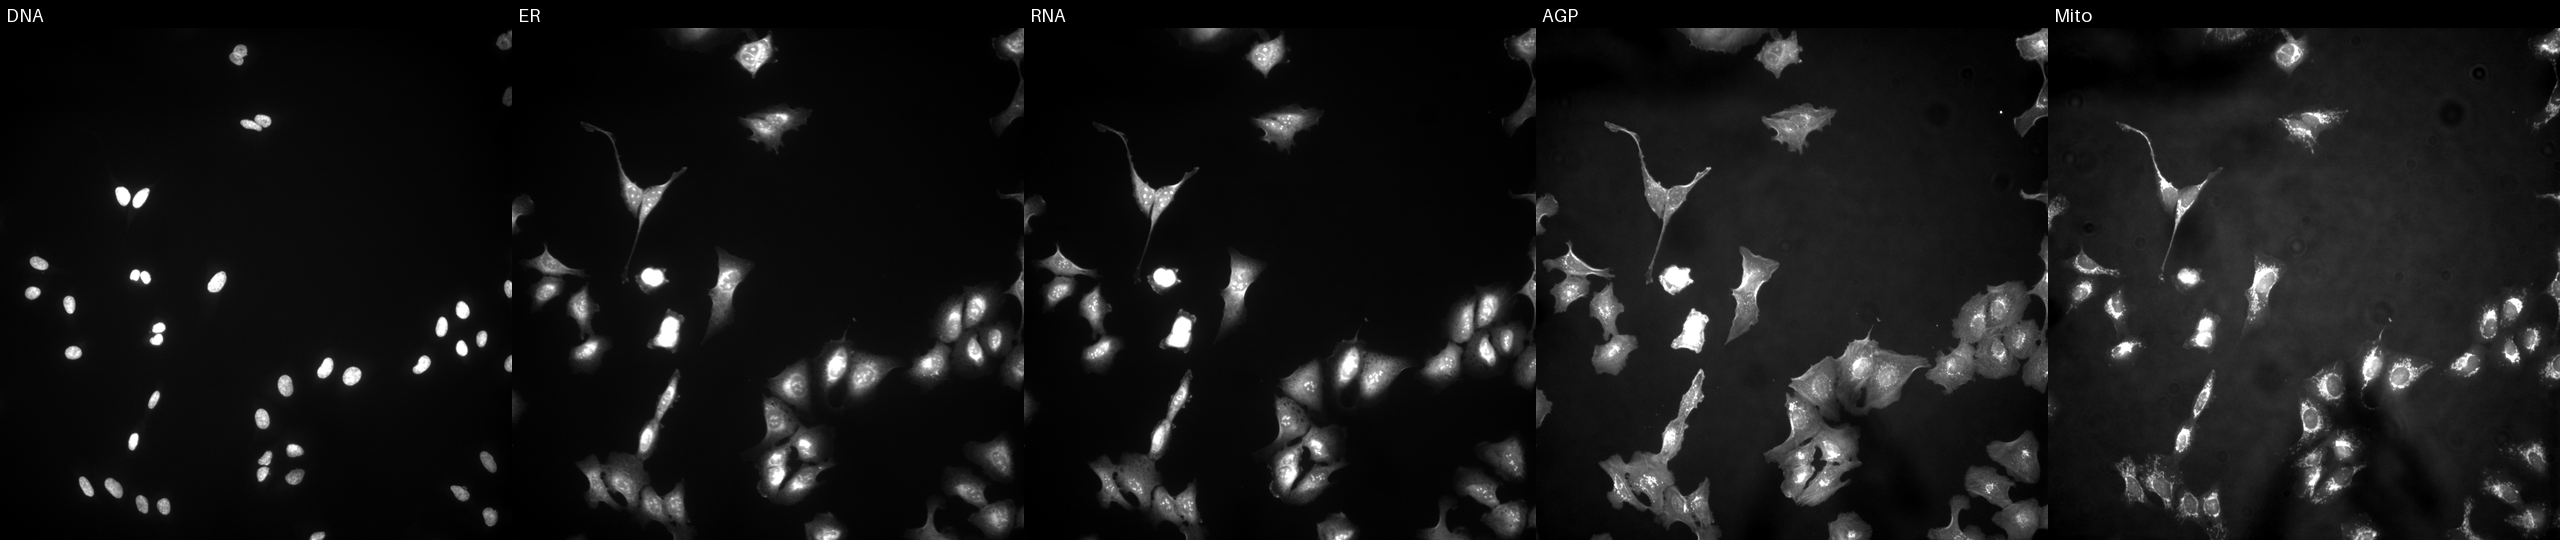
JUMP Cell Painting — ORF plate. U2OS cells with IKZF1 overexpressed (ORF) (JUMP id JCP2022_910706). Channels (left→right): Hoechst 33342, concanavalin A, SYTO 14, phalloidin and WGA, MitoTracker.